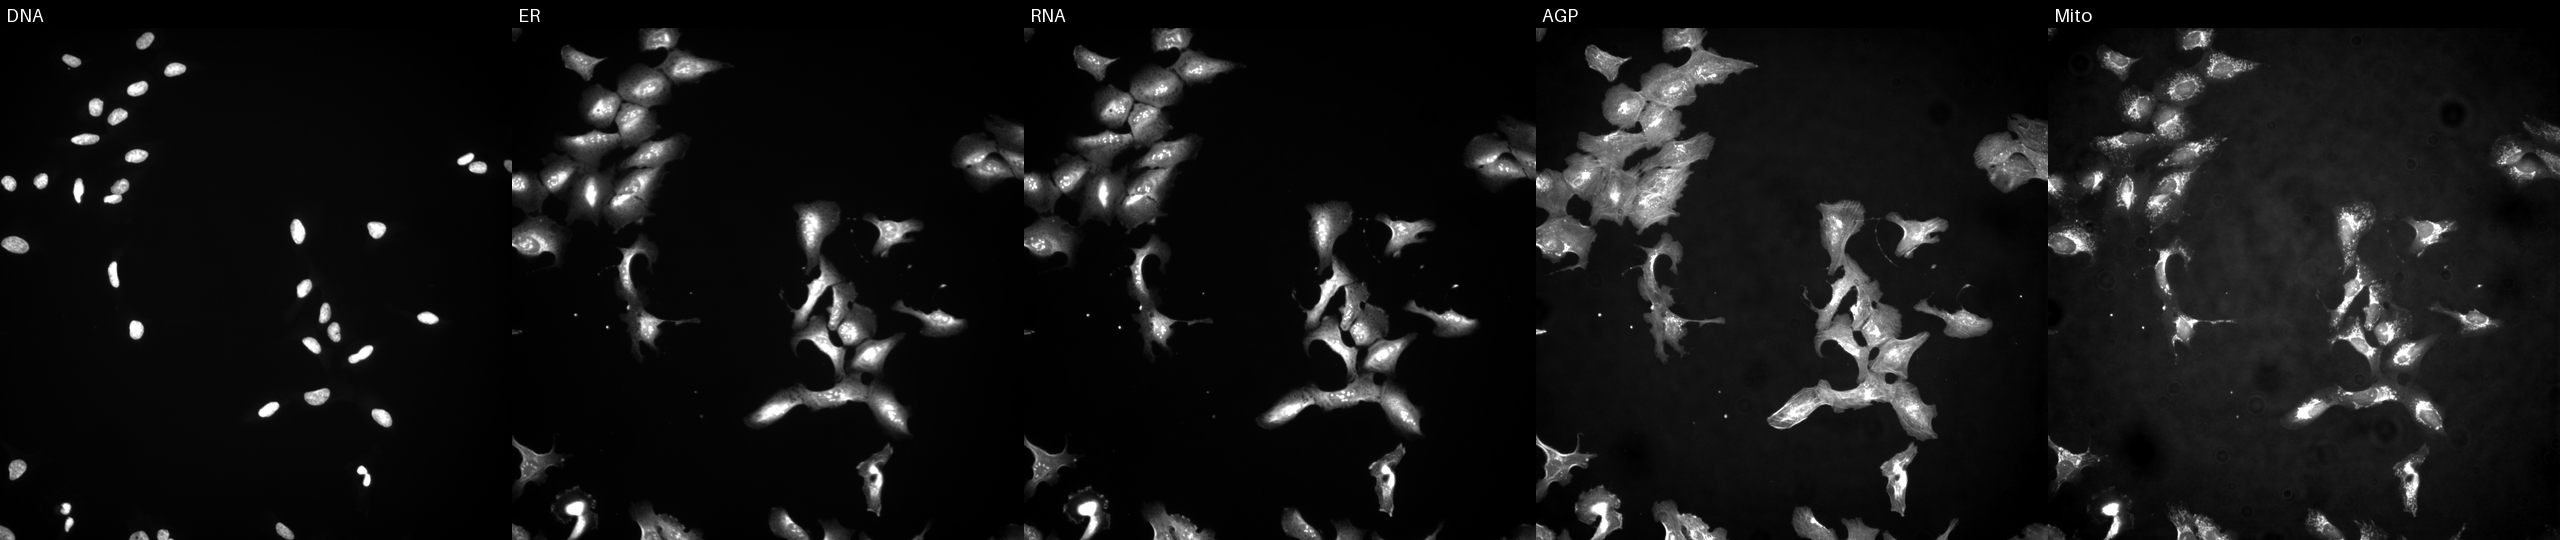
Five-channel Cell Painting image of U2OS cells overexpressing MFSD2A via ORF transduction (JUMP id JCP2022_904158). From left to right: Hoechst 33342, concanavalin A, SYTO 14, phalloidin and WGA, MitoTracker.